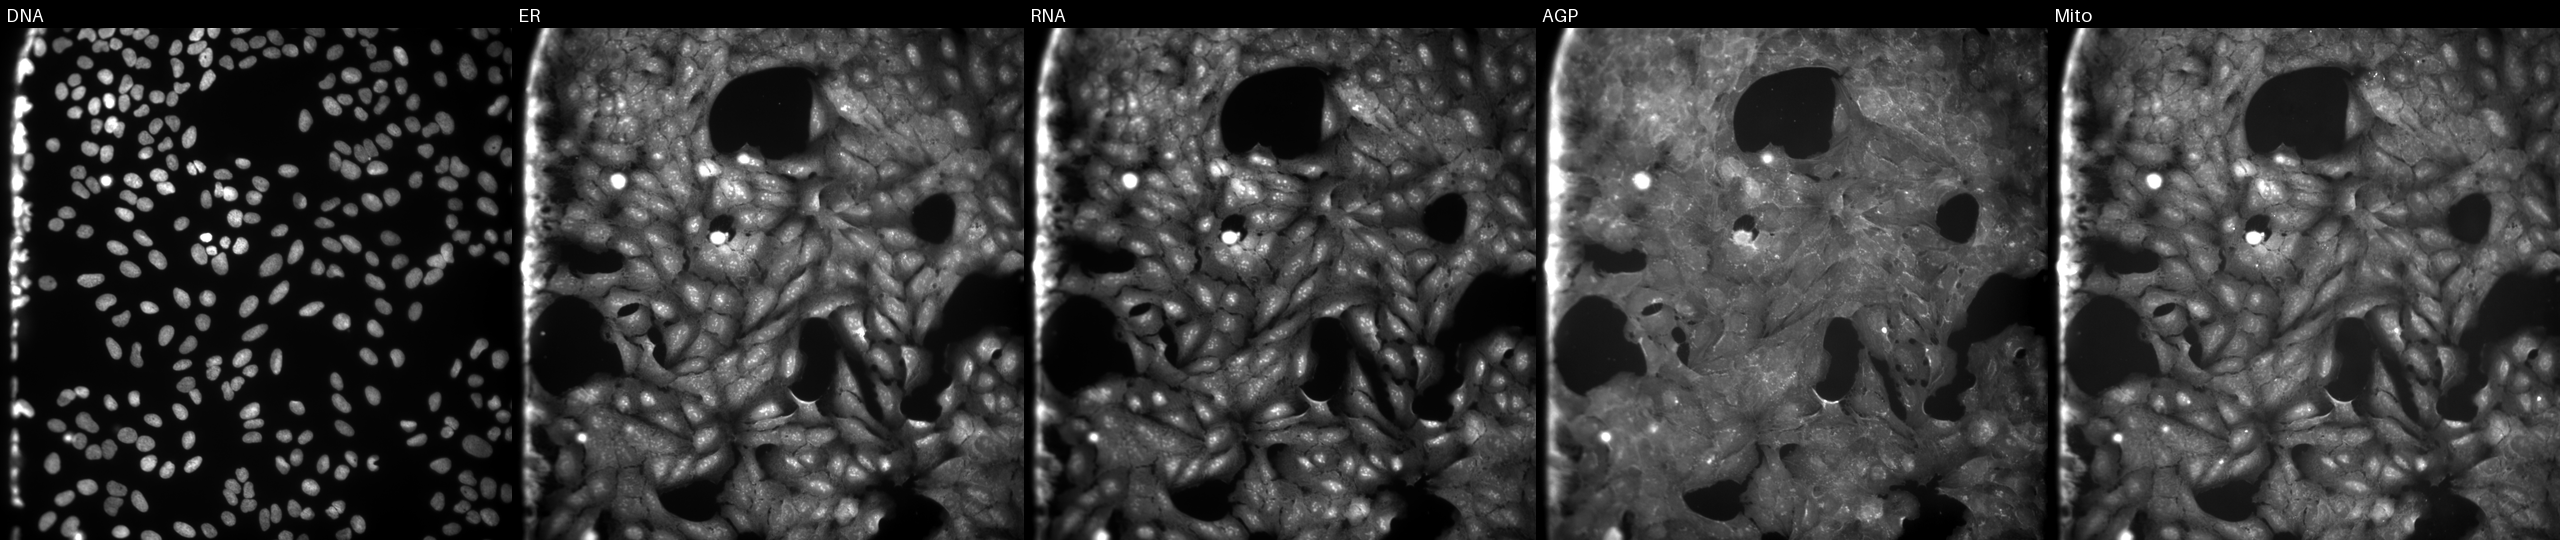
This image strip shows the five Cell Painting channels for a single field of U2OS cells exposed to the positive-control compound dexamethasone. Panels show, left to right, Hoechst 33342, concanavalin A, SYTO 14, phalloidin and WGA, MitoTracker. Source 9, plate GR00003381, well S01.